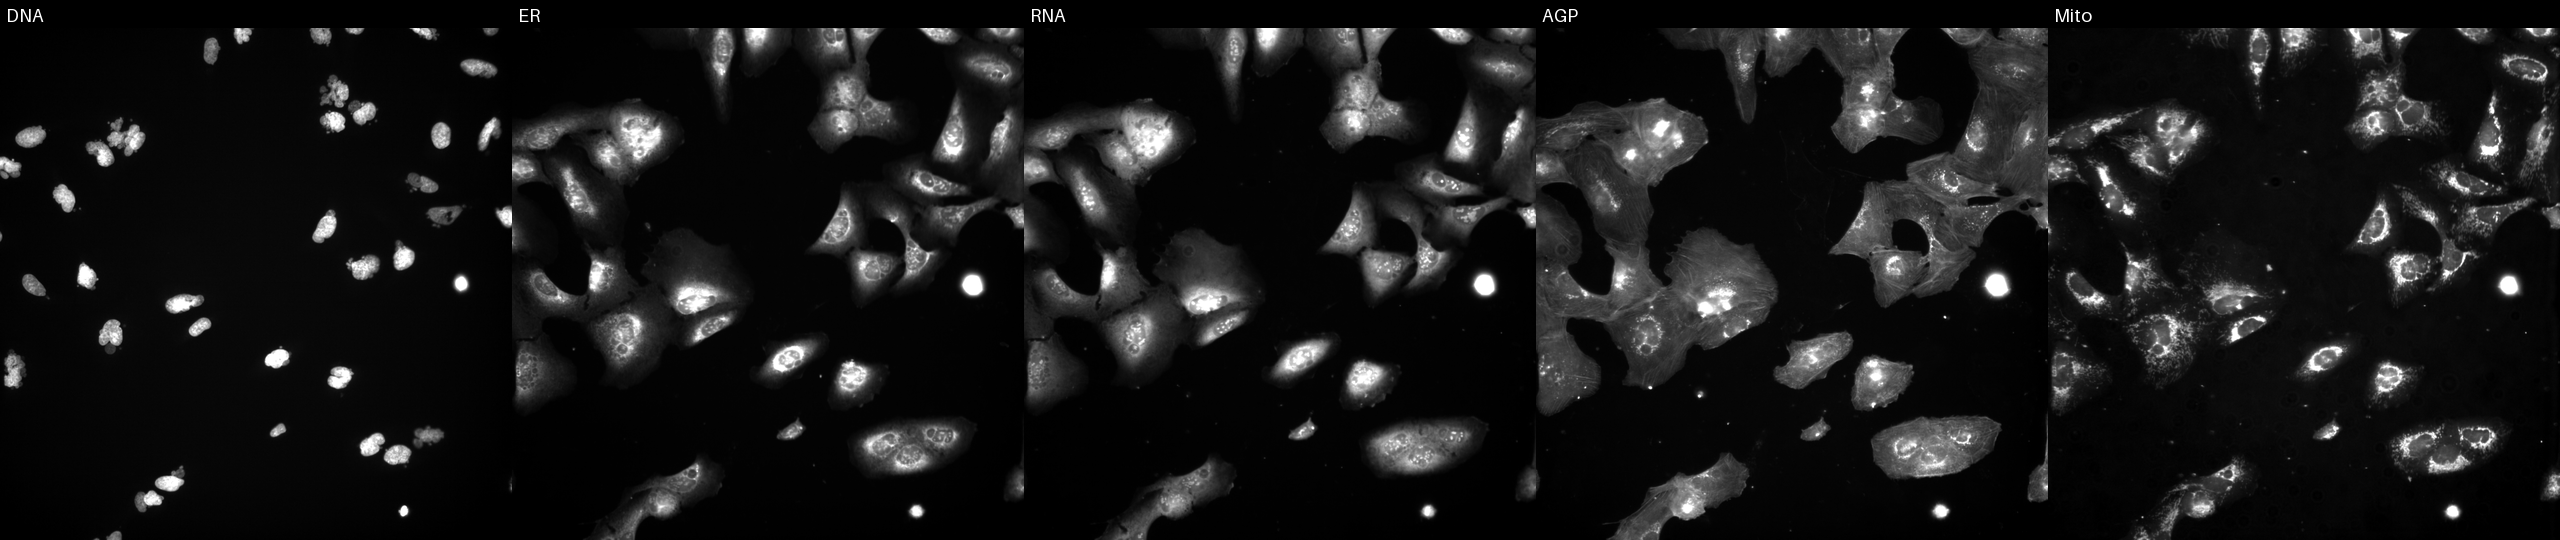
JUMP Cell Painting — COMPOUND plate. U2OS cells exposed to the positive-control compound AMG900 (JUMP id JCP2022_037716). From left to right: DNA, ER, RNA, AGP, and Mito.